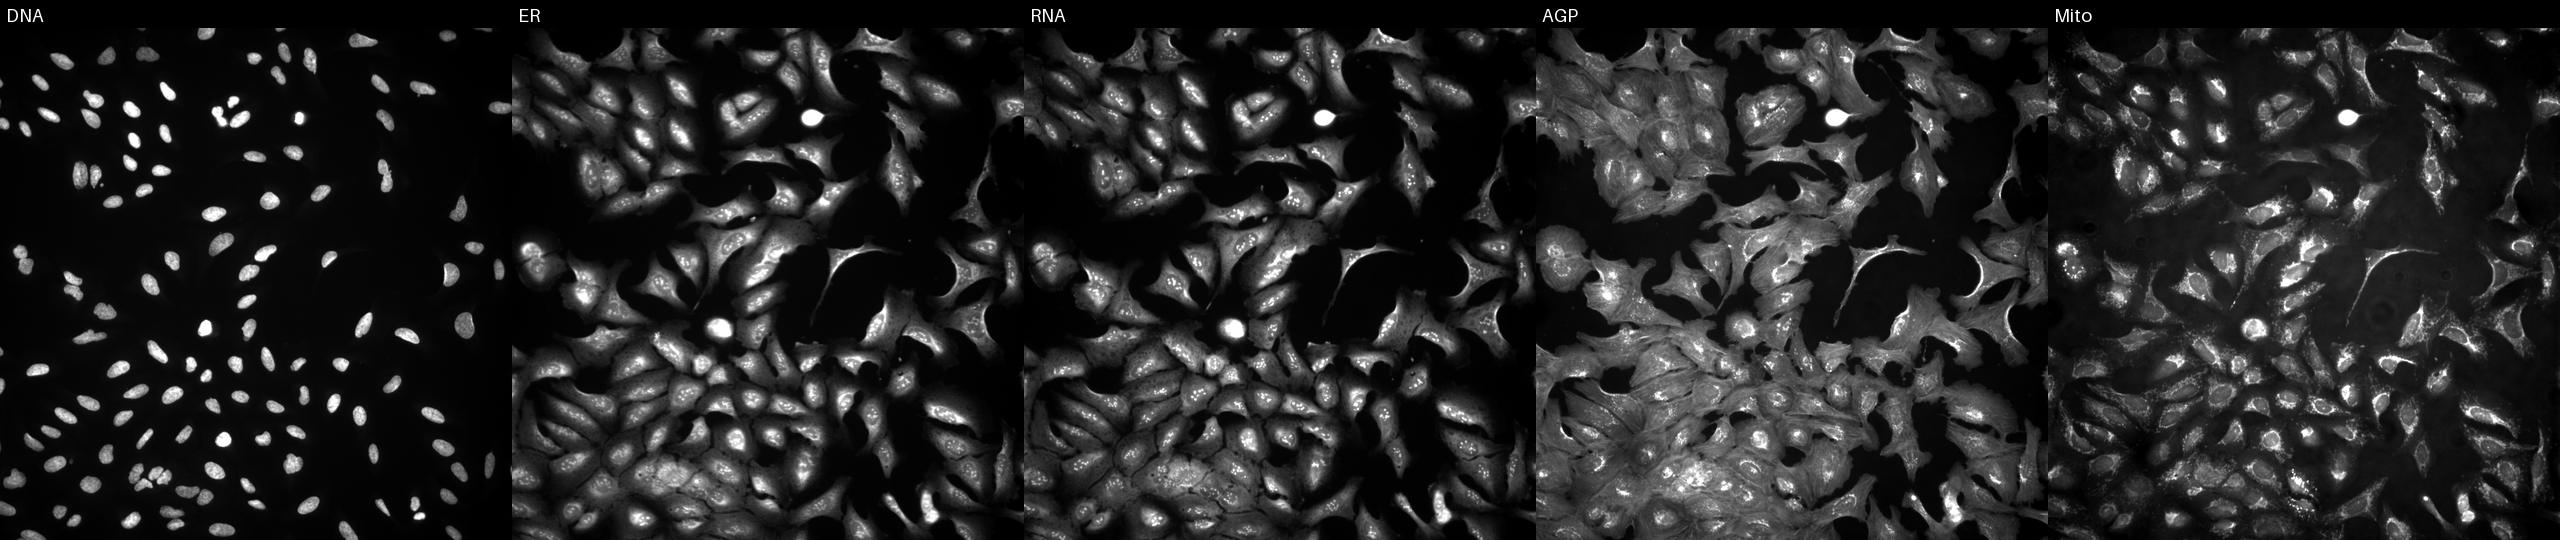
U2OS cells, Cell Painting assay, with GYPB overexpressed (ORF). From left to right: Hoechst 33342, concanavalin A, SYTO 14, phalloidin and WGA, MitoTracker. Each panel is percentile-stretched 16-bit fluorescence.